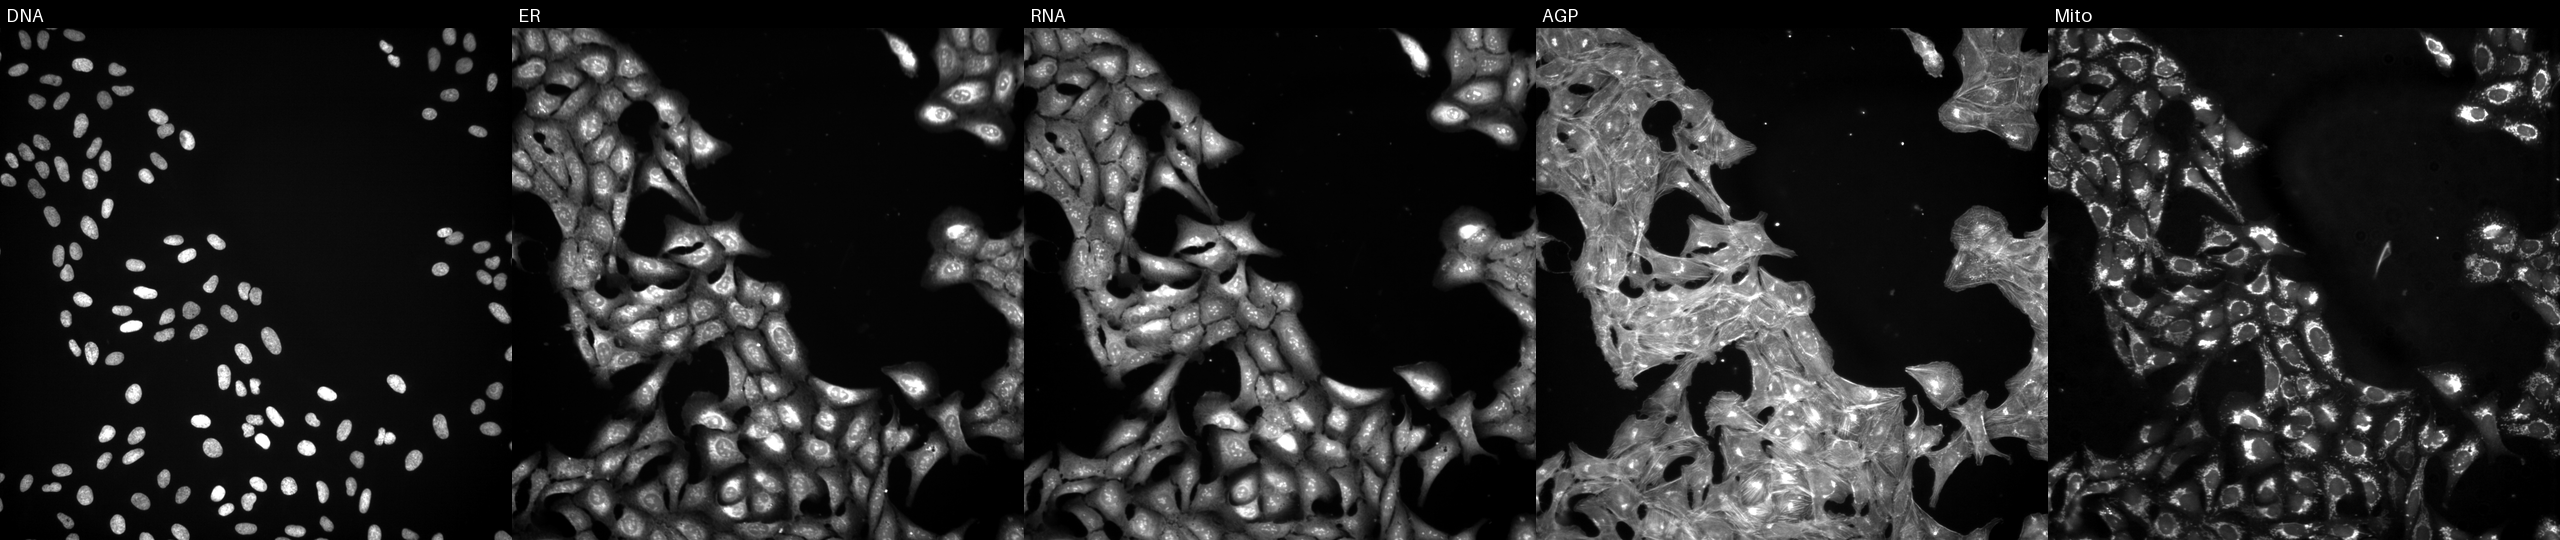
Five-channel Cell Painting image of U2OS cells exposed to a small-molecule compound (InChIKey MQQNFDZXWVTQEH-UHFFFAOYSA-N). The five panels, left to right, show DNA, ER, RNA, AGP, and Mito. Source 3, plate JCPQC053, well N05.